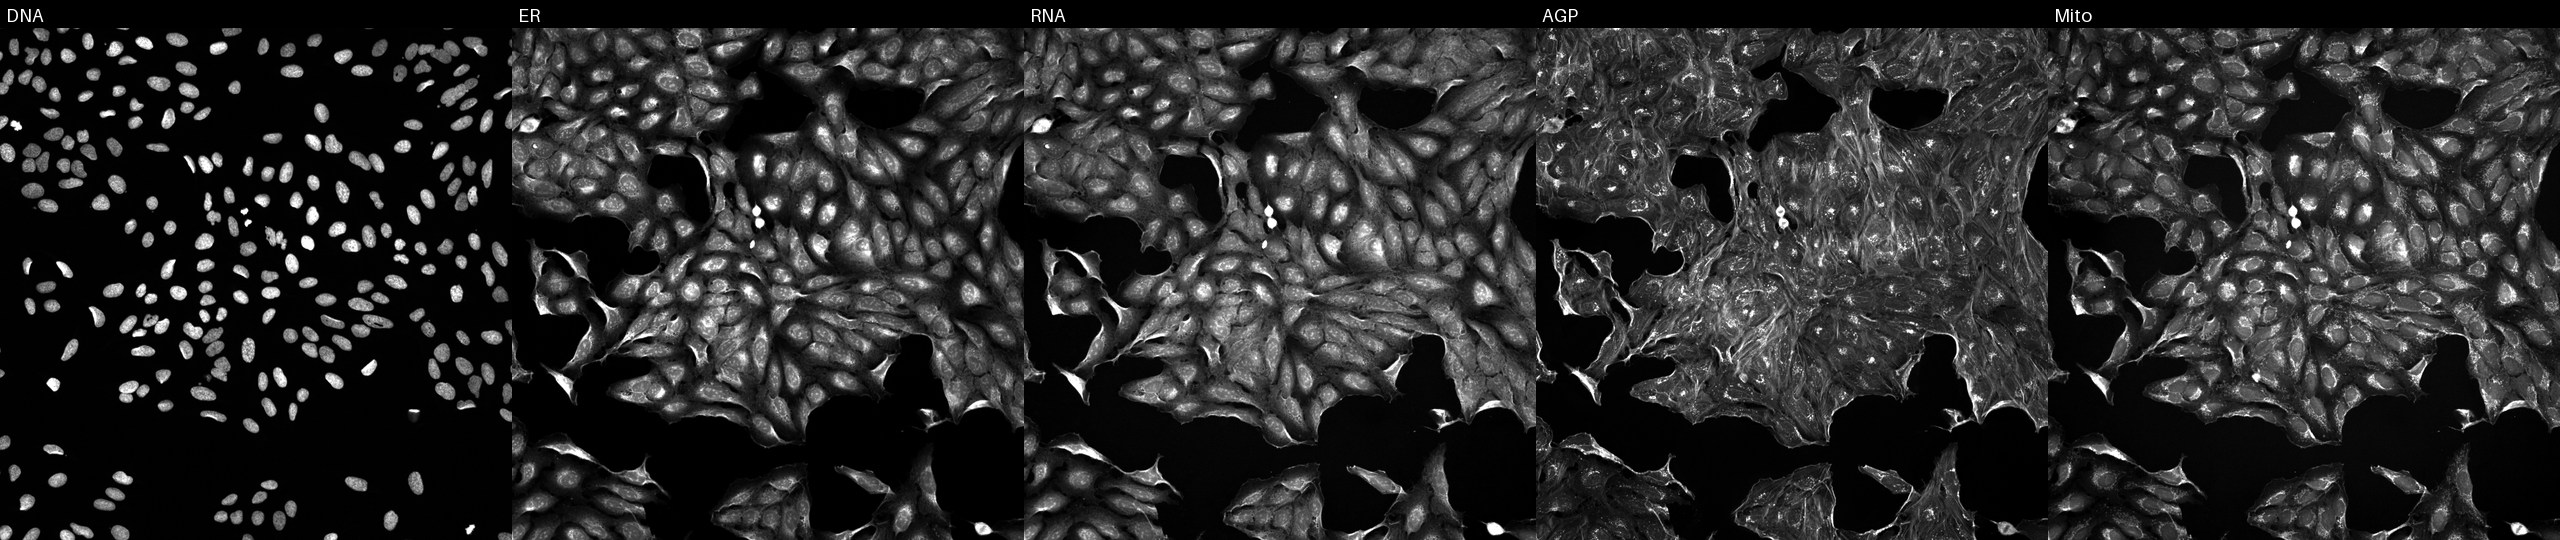
The five panels, left to right, show DNA, ER, RNA, AGP, and Mito. U2OS osteosarcoma cells exposed to a small-molecule compound. Cell Painting assay, JUMP-CP dataset.